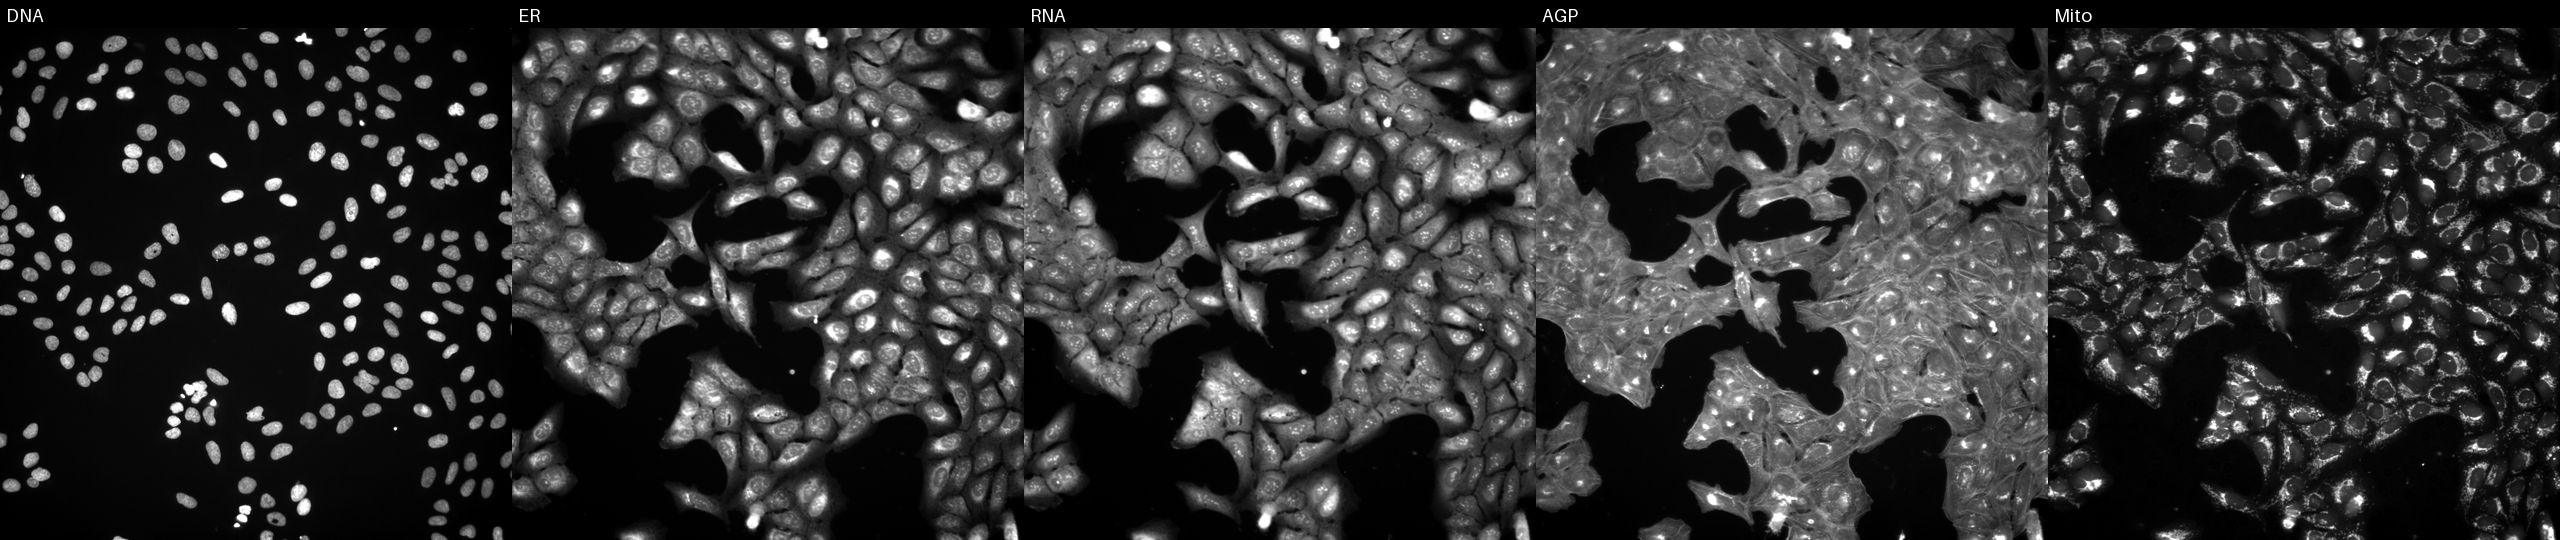
Five-channel Cell Painting image of U2OS cells treated with a small-molecule compound (InChIKey VKFGMEAULLCDPB-UHFFFAOYSA-N) [SMILES: Cc1cc(N2CCN(Cc3ccccc3)CC2)n2c(nc3ccccc32)c1C#N]. From left to right: Hoechst 33342, concanavalin A, SYTO 14, phalloidin and WGA, MitoTracker.